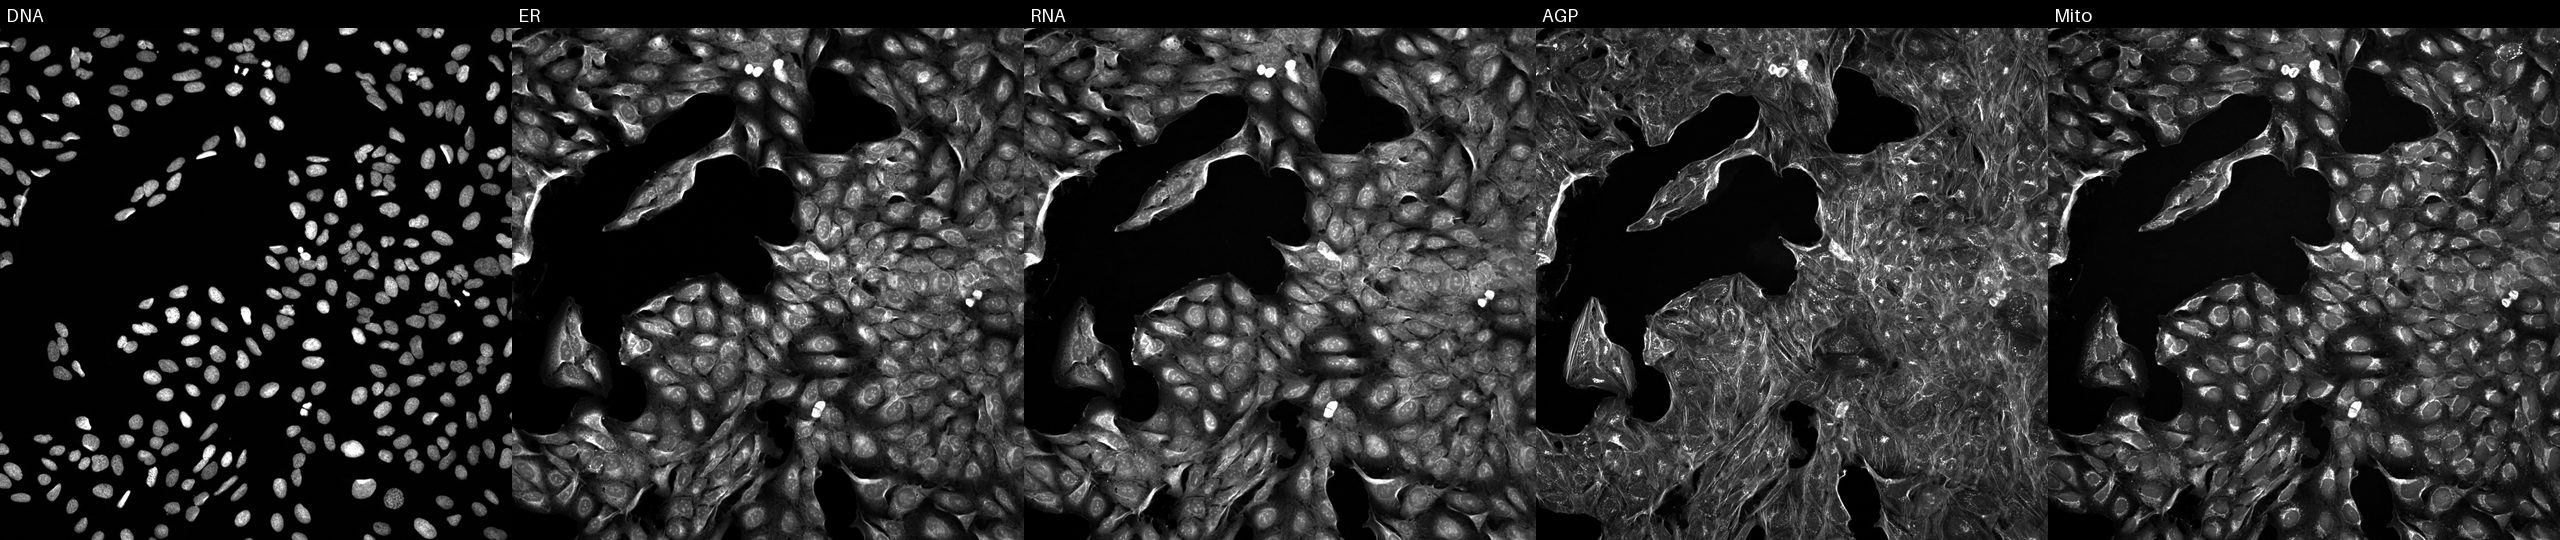
The five panels, left to right, show DNA, ER, RNA, AGP, and Mito. U2OS osteosarcoma cells exposed to a small-molecule compound (InChIKey PHXJVRSECIGDHY-UHFFFAOYSA-N) (JUMP id JCP2022_068713). Cell Painting assay, JUMP-CP dataset. Source 5, plate ACPJUM012, well J08.